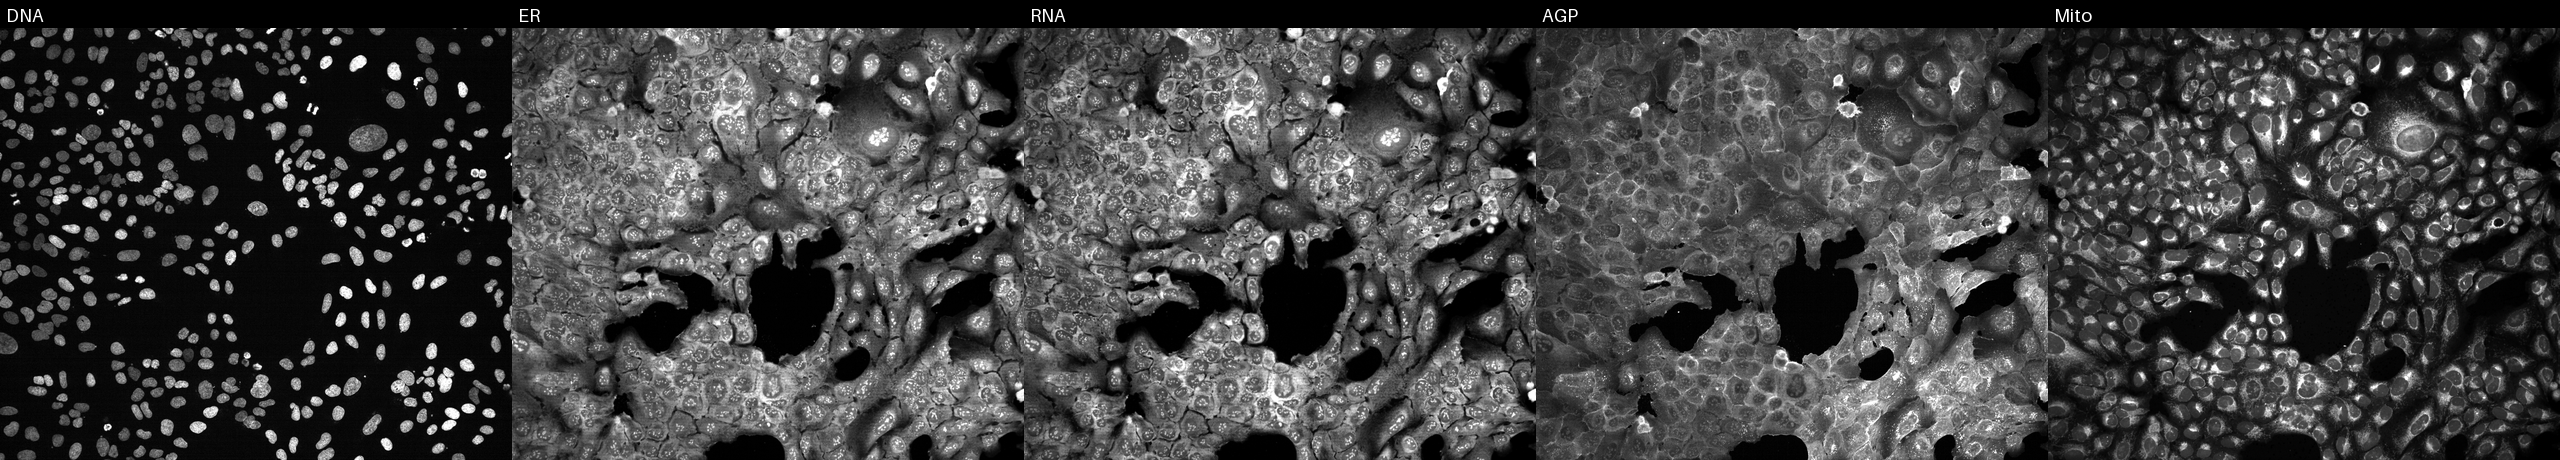
Five-channel Cell Painting image of U2OS cells following CRISPR knockout of KLF10. The five panels, left to right, show Hoechst 33342, concanavalin A, SYTO 14, phalloidin and WGA, MitoTracker. Source 13, plate CP-CC9-R6-19, well F12.